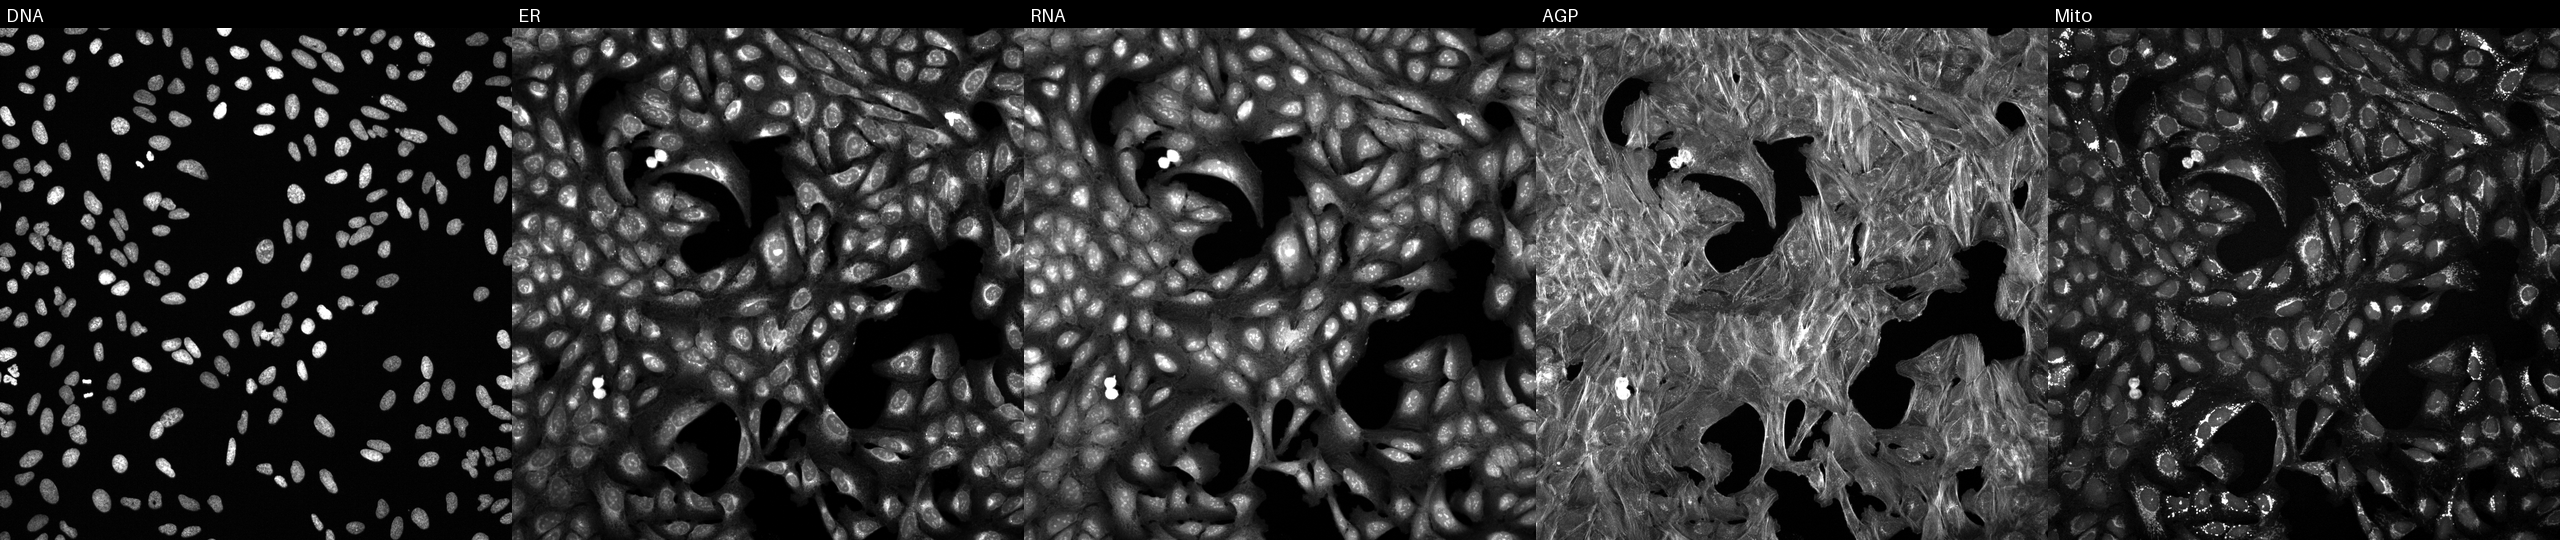
This image strip shows the five Cell Painting channels for a single field of U2OS cells treated with a small-molecule compound (InChIKey ZQKOZBBVPQWPNJ-UHFFFAOYSA-N). Channels (left→right): DNA (nuclei); ER (endoplasmic reticulum); RNA (nucleoli and cytoplasmic RNA); AGP (actin cytoskeleton, Golgi, and plasma membrane); Mito (mitochondria).